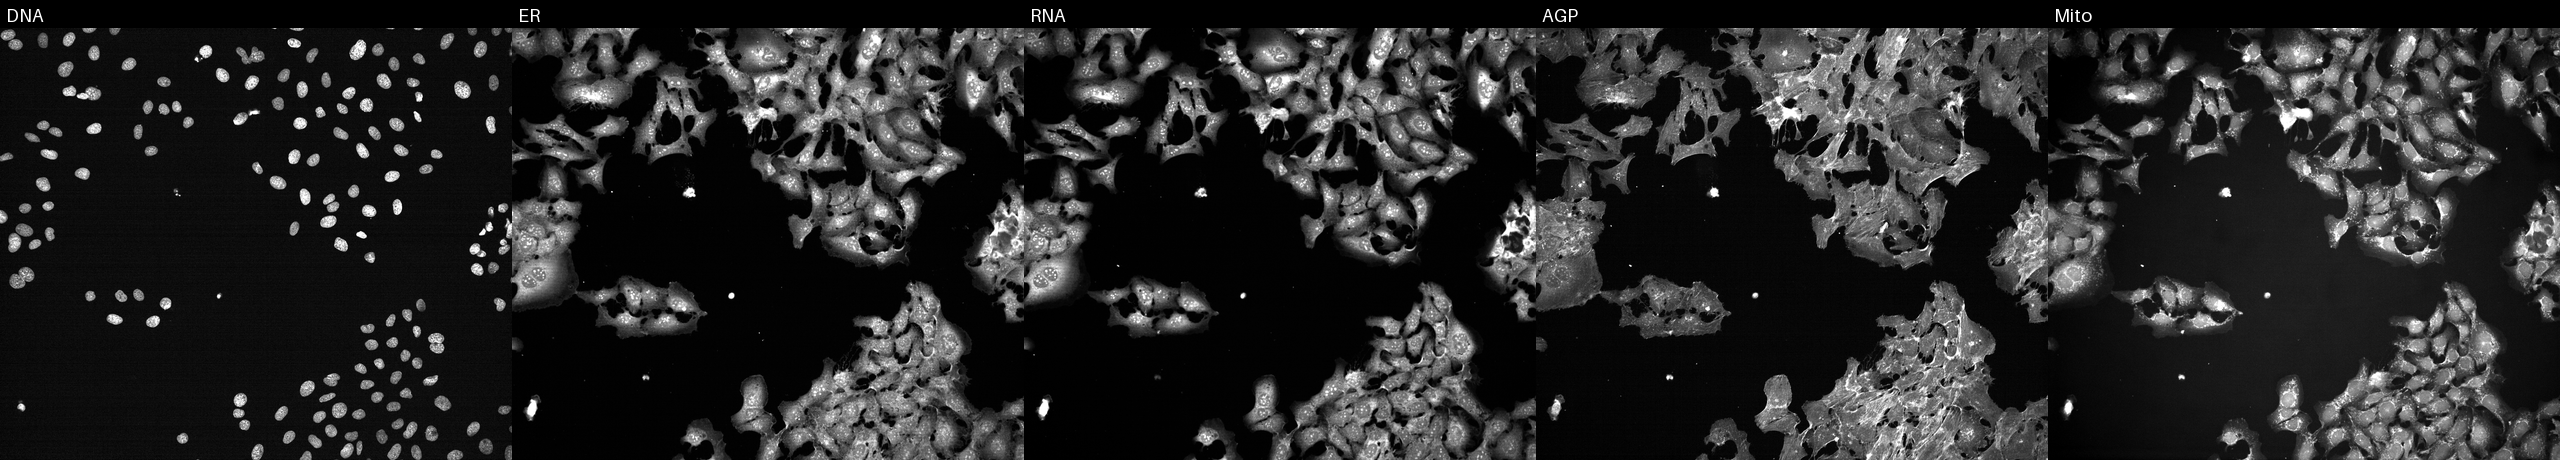
U2OS cells, Cell Painting assay, exposed to the positive-control compound FK-866. Channels (left→right): DNA (nuclei); ER (endoplasmic reticulum); RNA (nucleoli and cytoplasmic RNA); AGP (actin cytoskeleton, Golgi, and plasma membrane); Mito (mitochondria). Each panel is percentile-stretched 16-bit fluorescence.